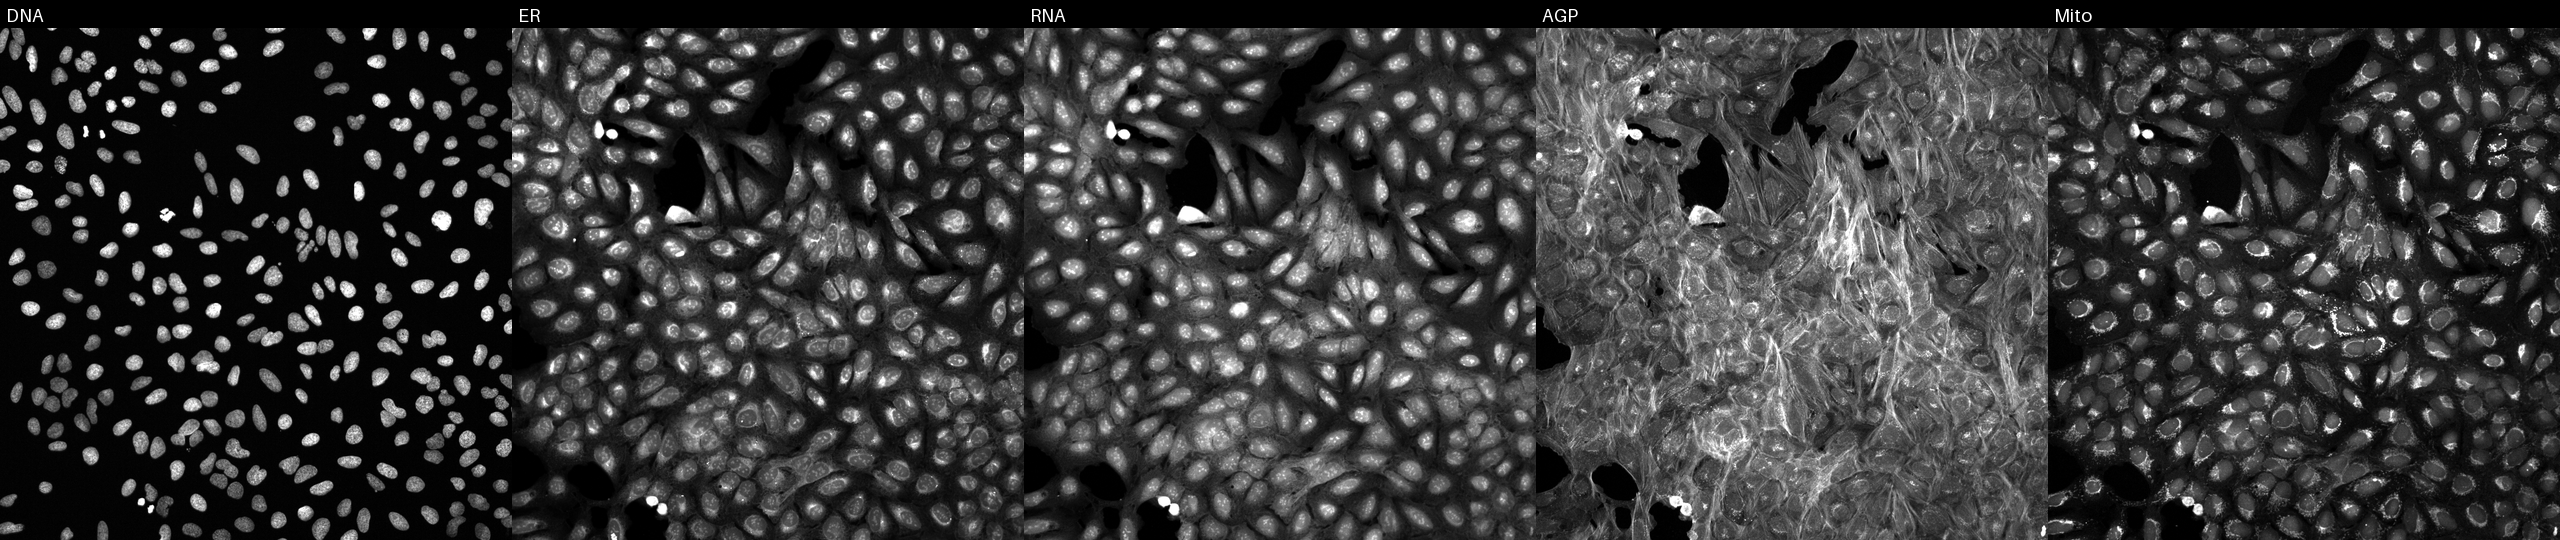
High-content fluorescence microscopy (Cell Painting). Cell line: U2OS. Perturbation: perturbed with a small-molecule compound (InChIKey CMSMOCZEIVJLDB-UHFFFAOYSA-N) (JUMP id JCP2022_012146). From left to right: DNA, ER, RNA, AGP, and Mito. Source 6, plate 110000294901, well B10.